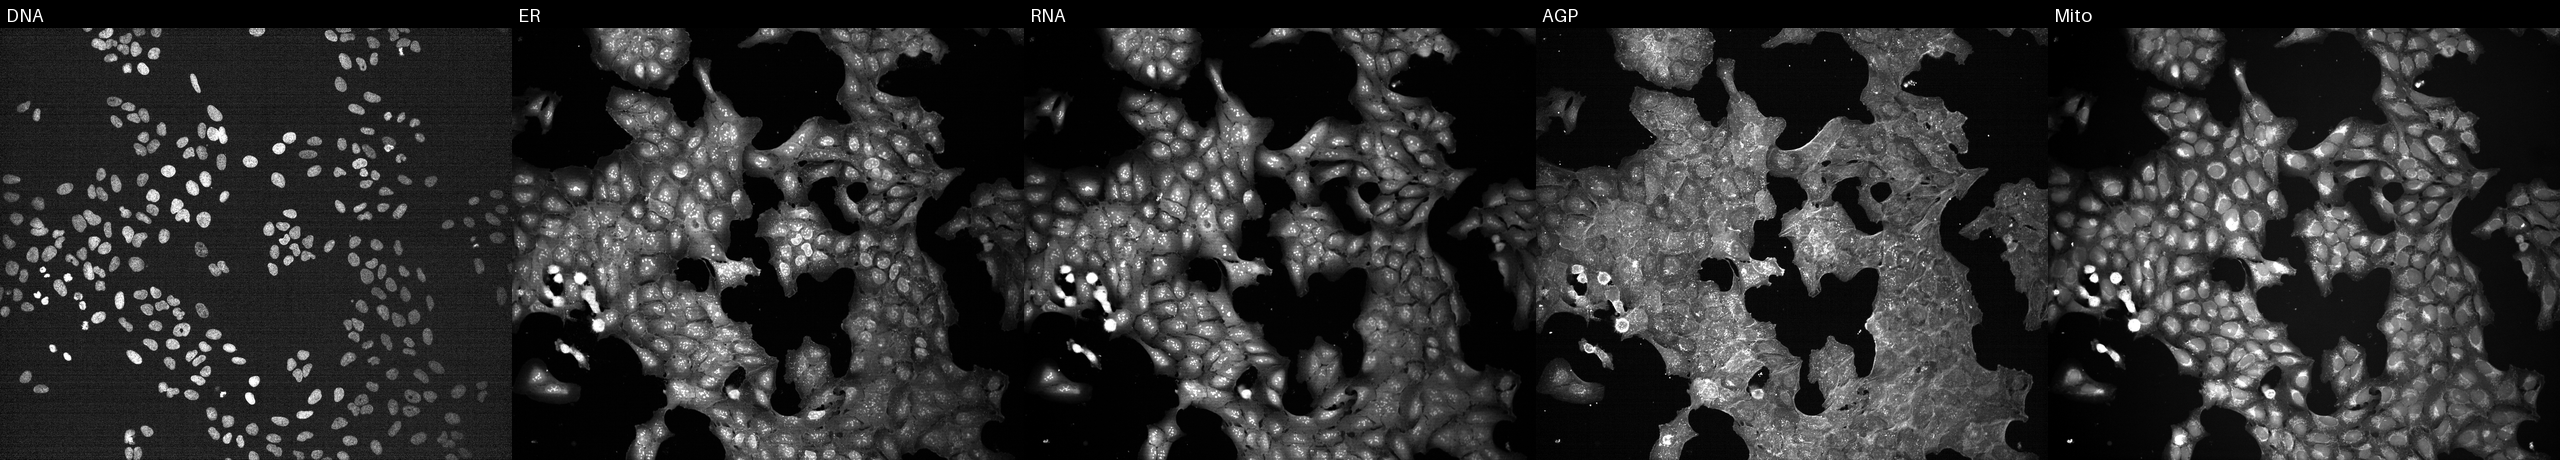
Five-channel Cell Painting image of U2OS cells treated with a small-molecule compound. From left to right: DNA, ER, RNA, AGP, and Mito.